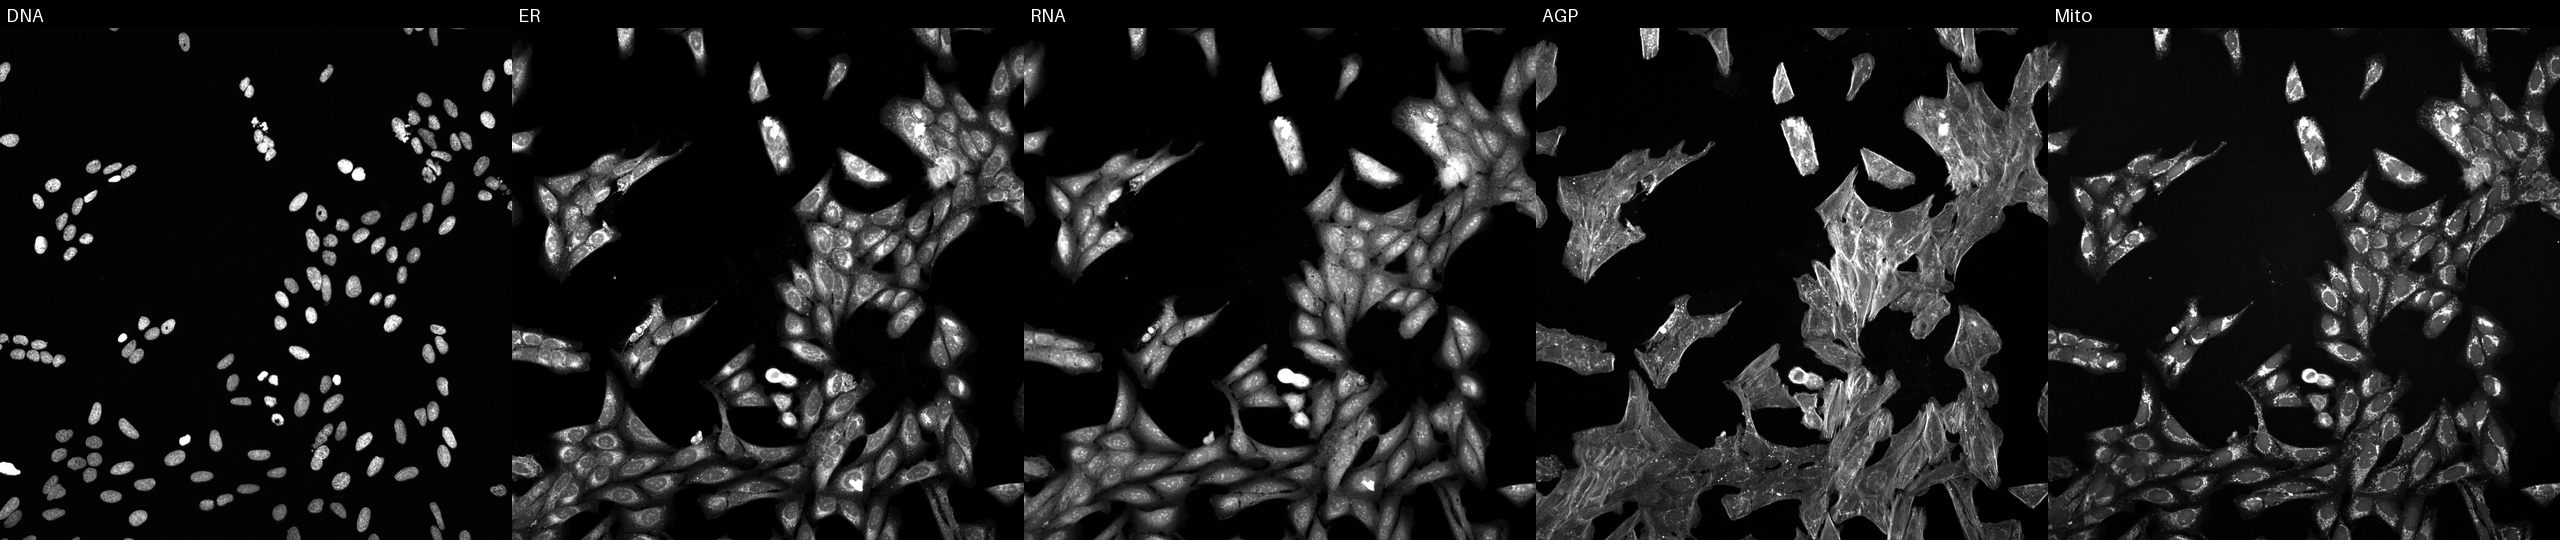
This image strip shows the five Cell Painting channels for a single field of U2OS cells perturbed with a small-molecule compound (InChIKey AECDBHGVIIRMOI-UHFFFAOYSA-N) (JUMP id JCP2022_000794). Panels show, left to right, DNA, ER, RNA, AGP, and Mito.